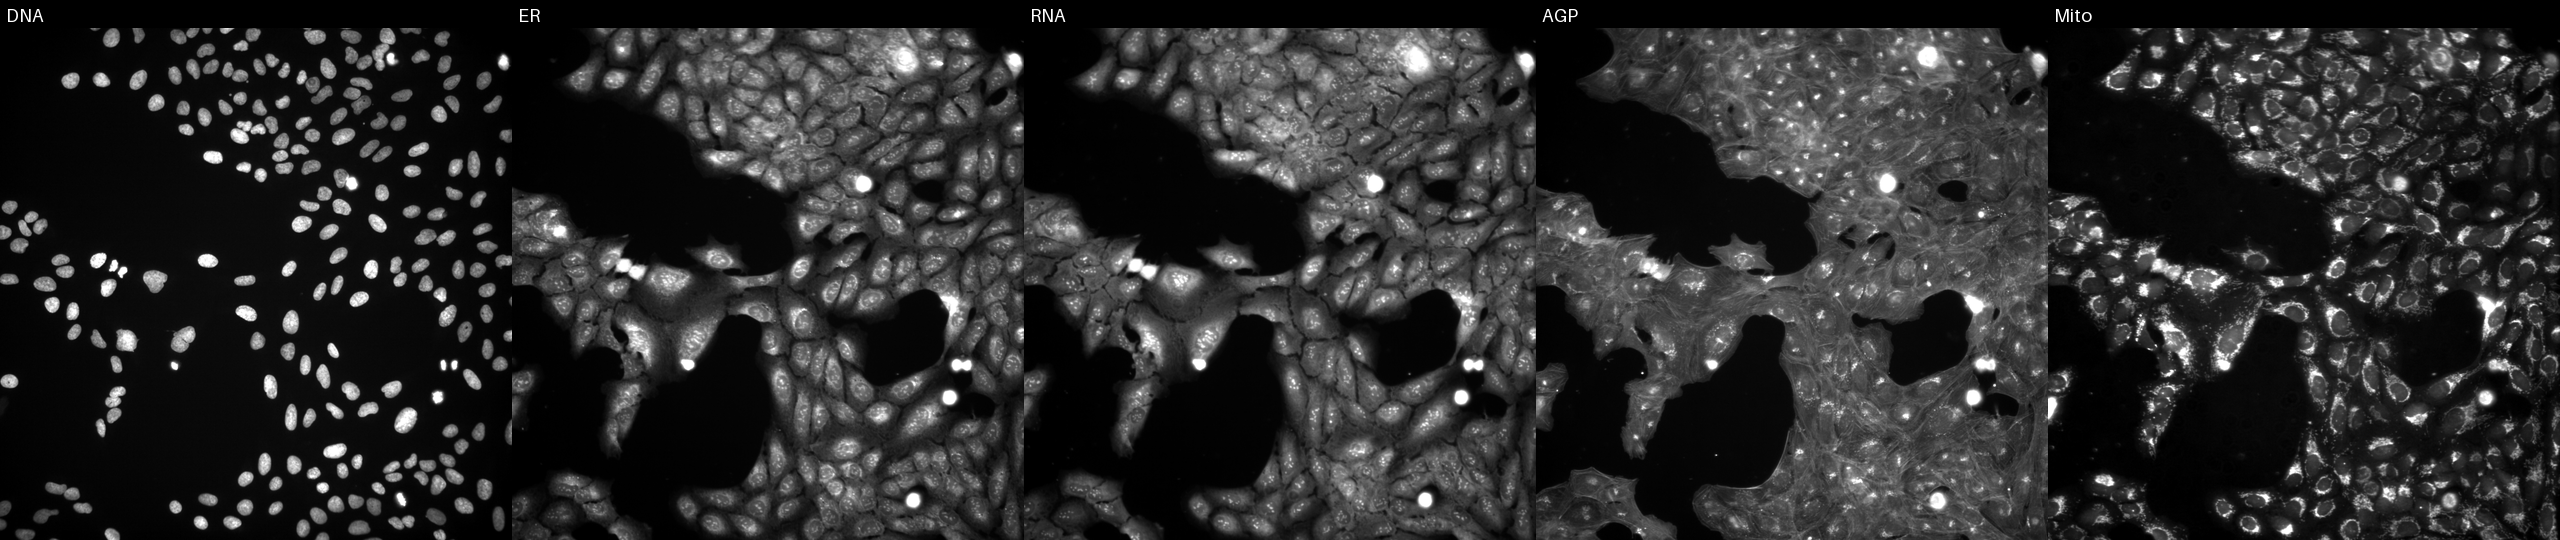
Five-channel Cell Painting image of U2OS cells exposed to a small-molecule compound. Channels (left→right): DNA (nuclei); ER (endoplasmic reticulum); RNA (nucleoli and cytoplasmic RNA); AGP (actin cytoskeleton, Golgi, and plasma membrane); Mito (mitochondria). Source 3, plate JCPQC052, well H16.